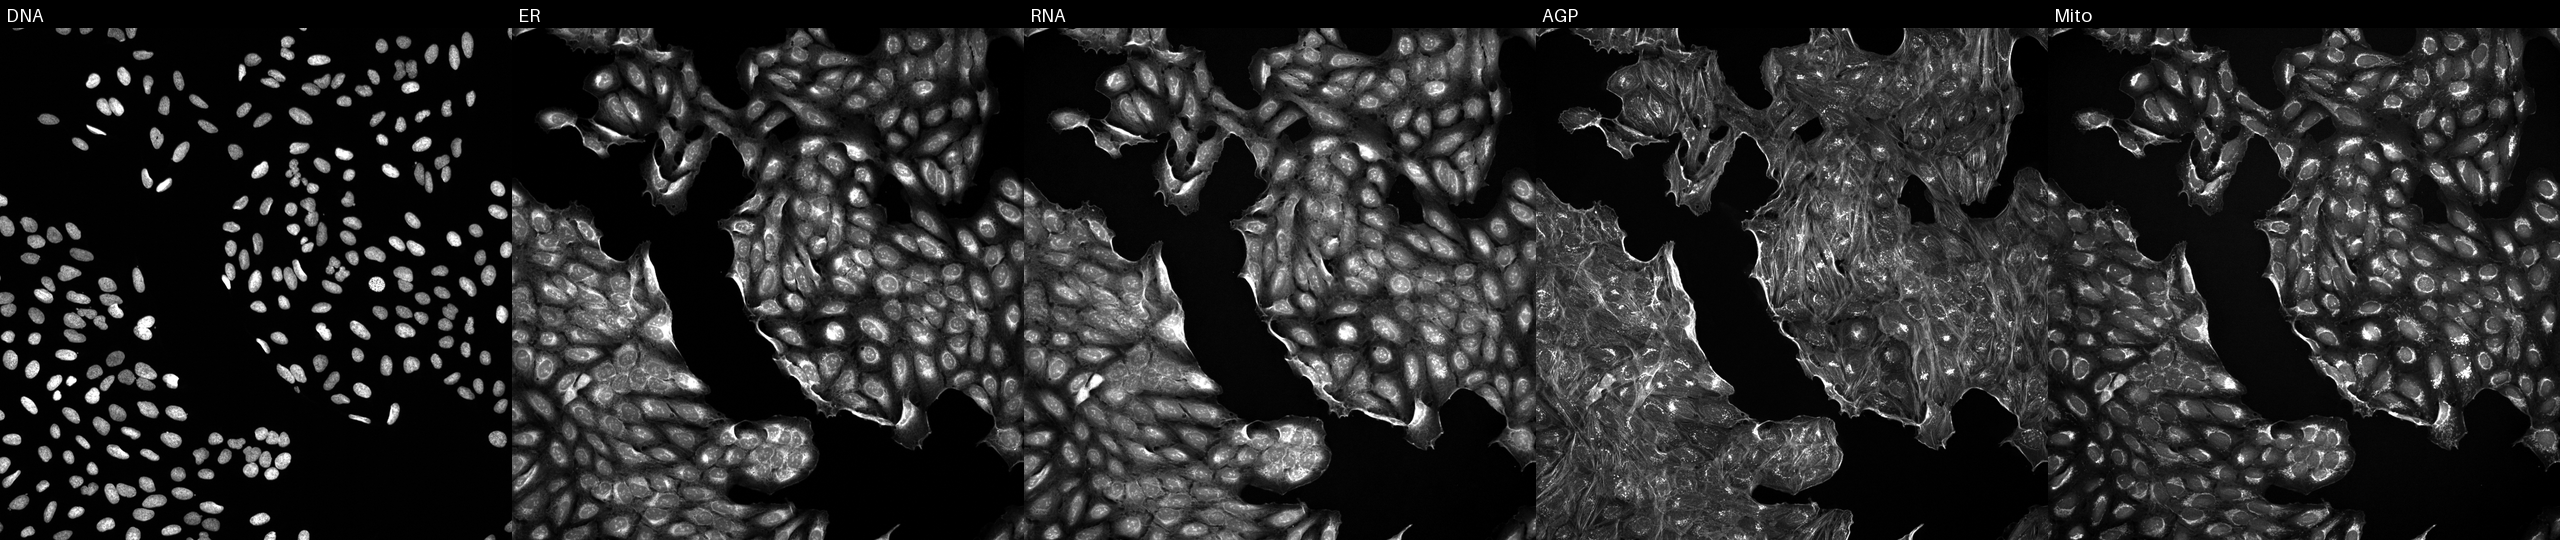
JUMP Cell Painting — TARGET2 plate. U2OS cells treated with DMSO vehicle only (negative control). The five panels, left to right, show DNA (nuclei); ER (endoplasmic reticulum); RNA (nucleoli and cytoplasmic RNA); AGP (actin cytoskeleton, Golgi, and plasma membrane); Mito (mitochondria). Source 5, plate ACPJUM012, well H09.